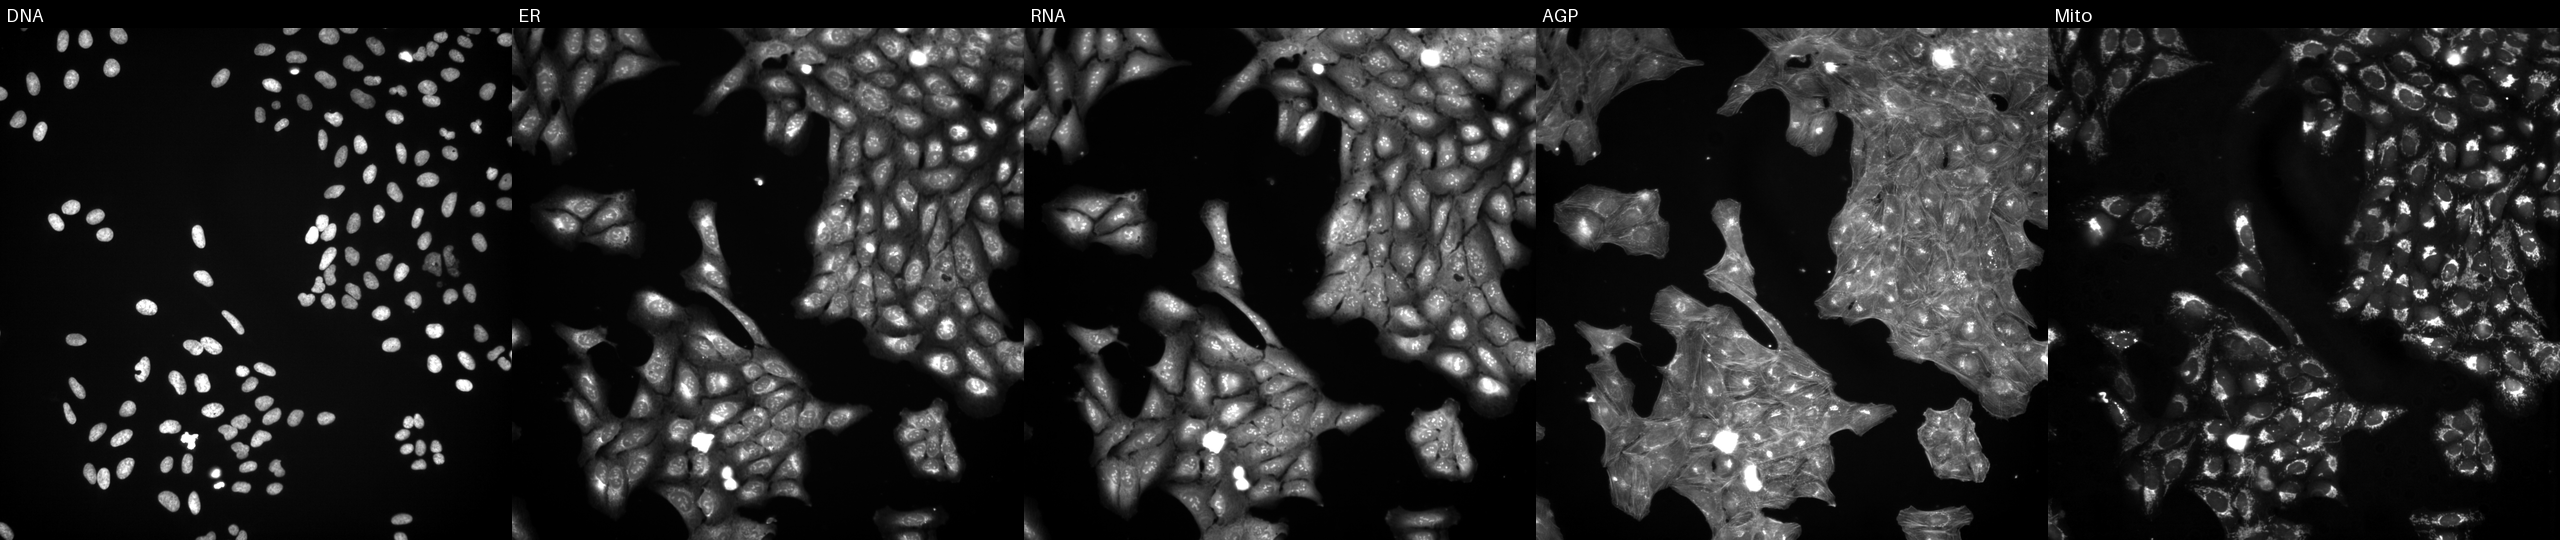
Five-channel Cell Painting image of U2OS cells exposed to a small-molecule compound (InChIKey QIHBWVVVRYYYRO-UHFFFAOYSA-N). Panels show, left to right, Hoechst 33342, concanavalin A, SYTO 14, phalloidin and WGA, MitoTracker. Source 3, plate JCPQC053, well E06.